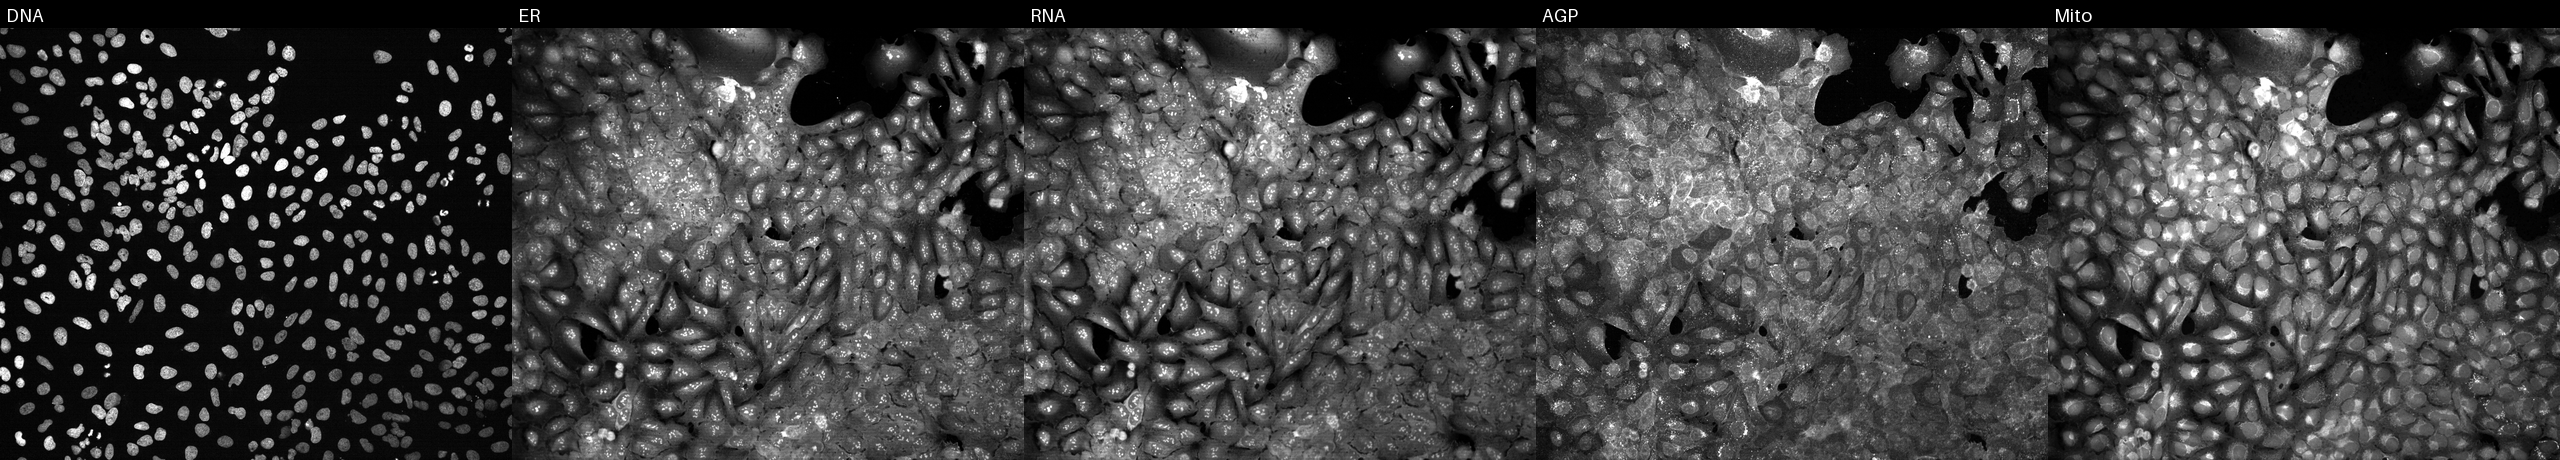
This image strip shows the five Cell Painting channels for a single field of U2OS cells CRISPR-edited to disrupt RAB22A. Channels (left→right): DNA, ER, RNA, AGP, and Mito. Source 13, plate CP-CC9-R1-02, well I14.